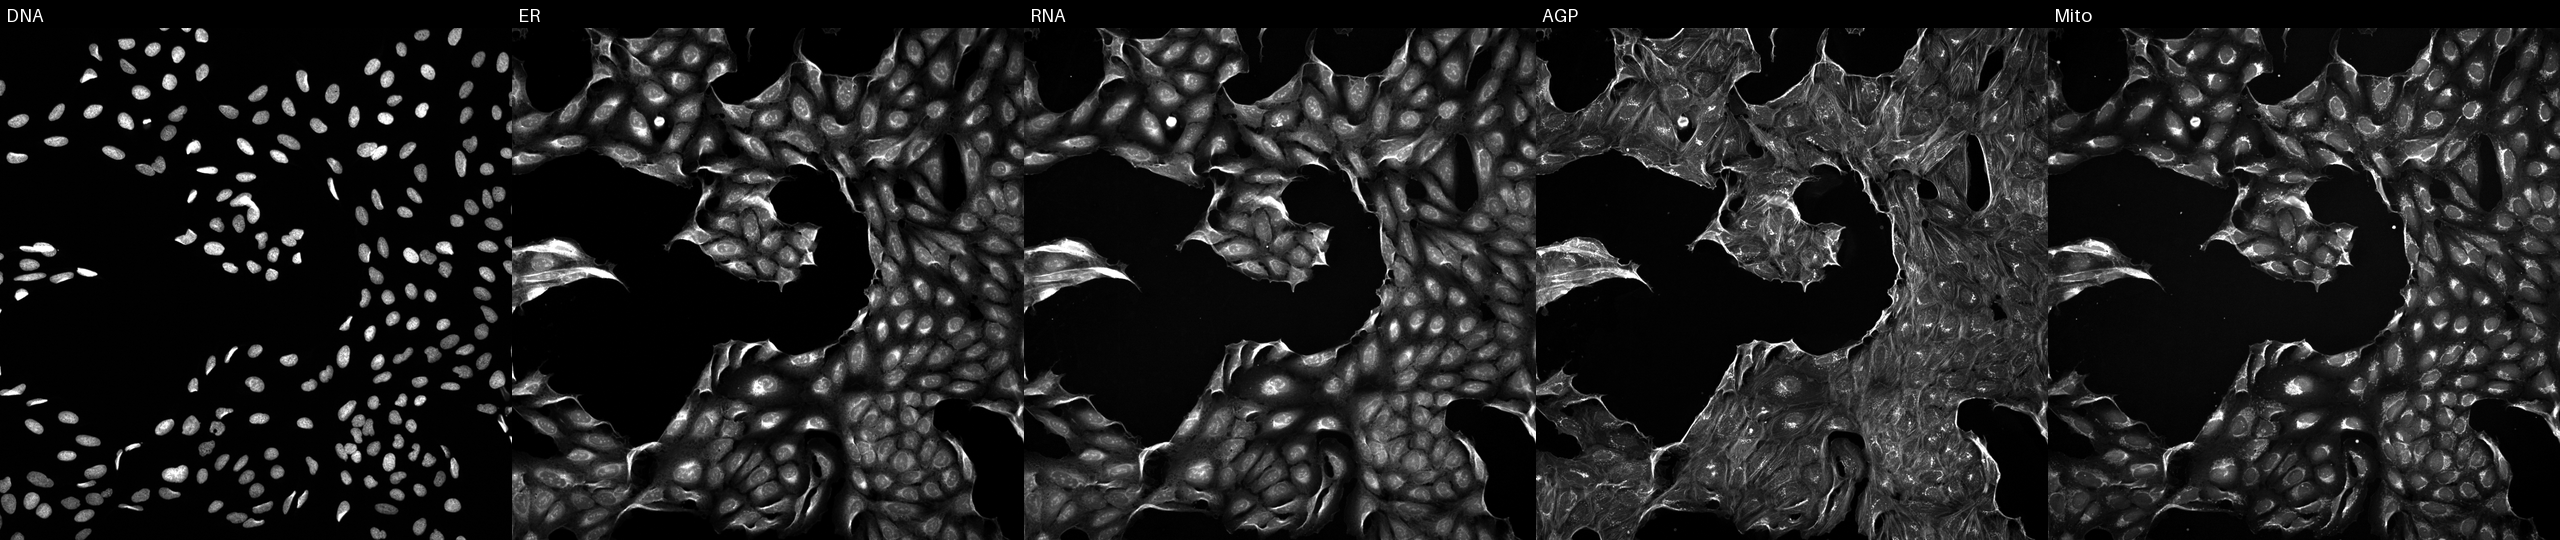
High-content fluorescence microscopy (Cell Painting). Cell line: U2OS. Perturbation: perturbed with a small-molecule compound (InChIKey MENNDDDTIIZDDN-UHFFFAOYSA-N). Channels (left→right): DNA (nuclei); ER (endoplasmic reticulum); RNA (nucleoli and cytoplasmic RNA); AGP (actin cytoskeleton, Golgi, and plasma membrane); Mito (mitochondria).